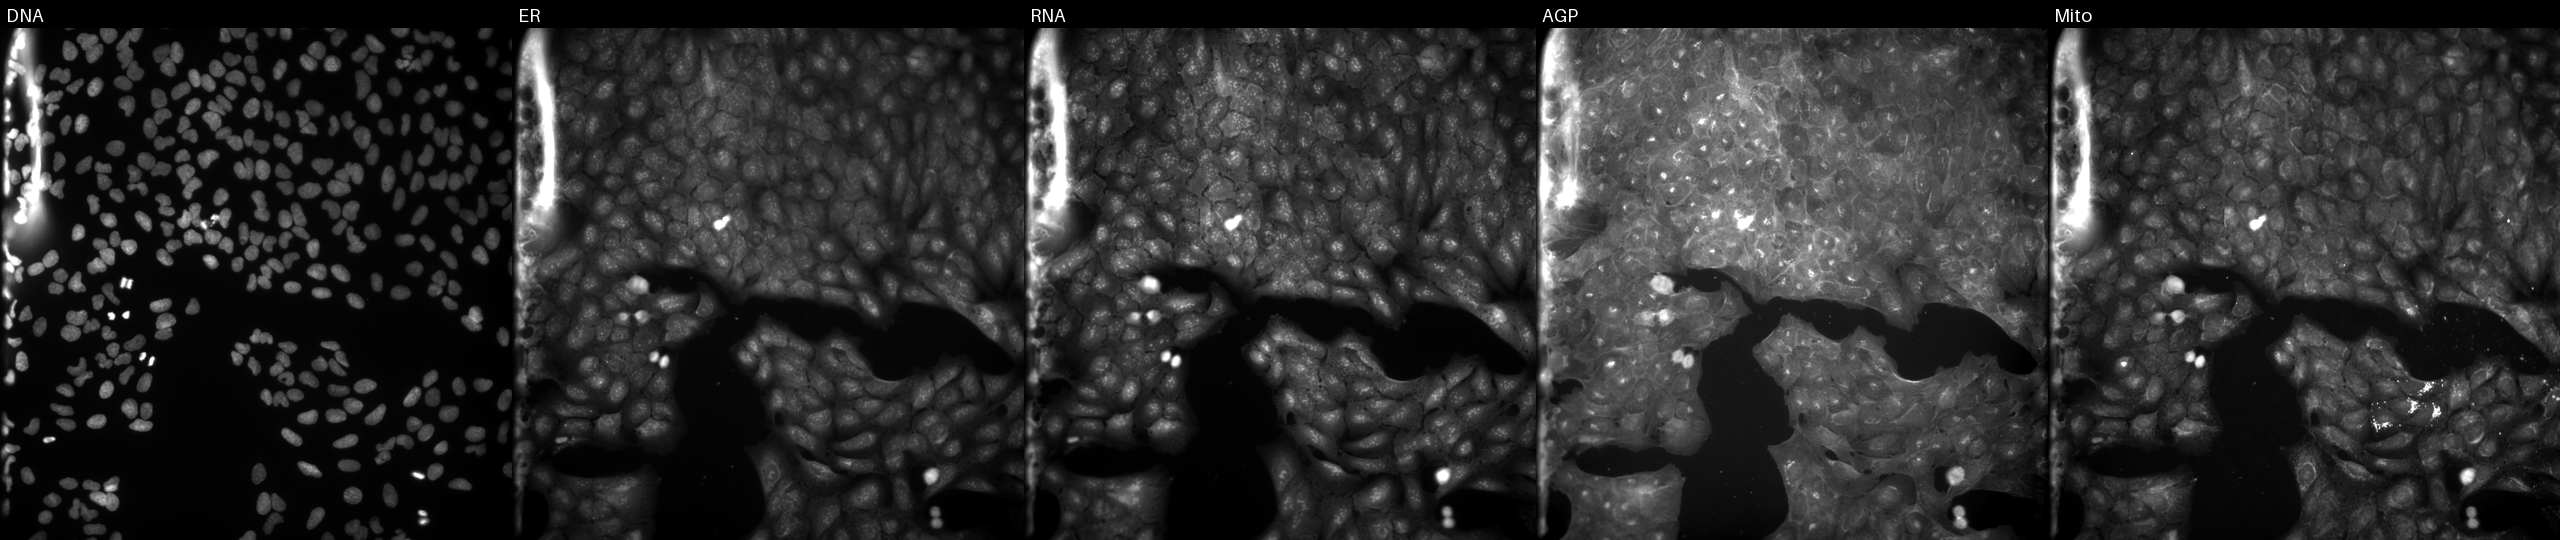
JUMP Cell Painting — COMPOUND plate. U2OS cells exposed to a small-molecule compound (InChIKey KSZORCGCAXVXEO-UHFFFAOYSA-N). From left to right: DNA (nuclei); ER (endoplasmic reticulum); RNA (nucleoli and cytoplasmic RNA); AGP (actin cytoskeleton, Golgi, and plasma membrane); Mito (mitochondria). Source 9, plate GR00003382, well U11.